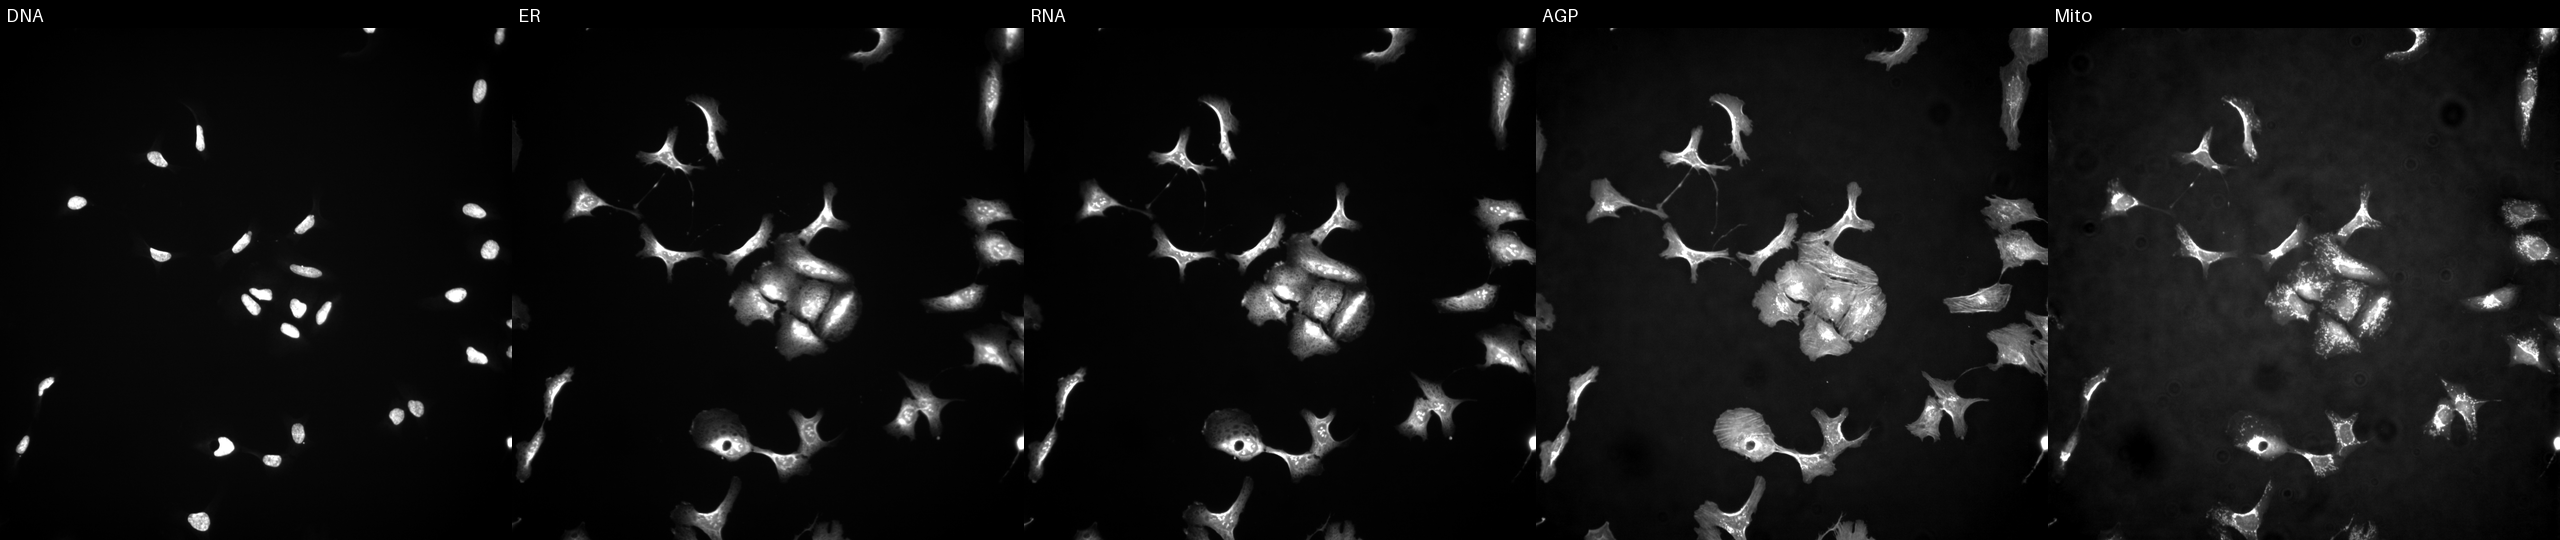
From left to right: Hoechst 33342, concanavalin A, SYTO 14, phalloidin and WGA, MitoTracker. U2OS osteosarcoma cells expressing eGFP (ORF positive control) (JUMP id JCP2022_915132). Cell Painting assay, JUMP-CP dataset.